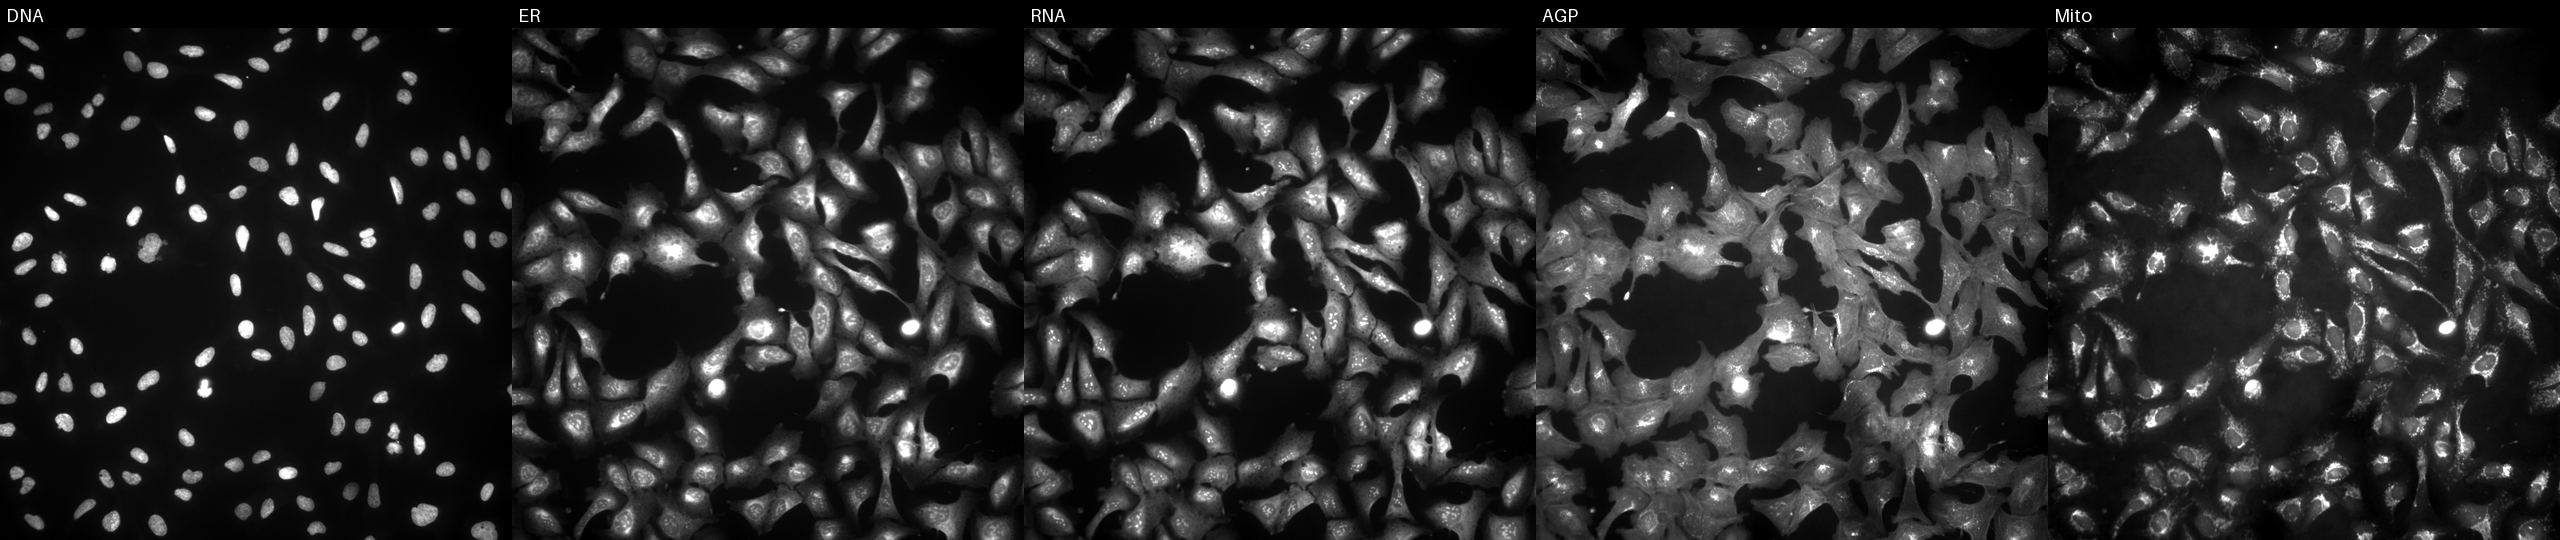
High-content fluorescence microscopy (Cell Painting). Cell line: U2OS. Perturbation: with TMEM161A overexpressed (ORF). The five panels, left to right, show DNA, ER, RNA, AGP, and Mito. Source 4, plate BR00123506, well B16.